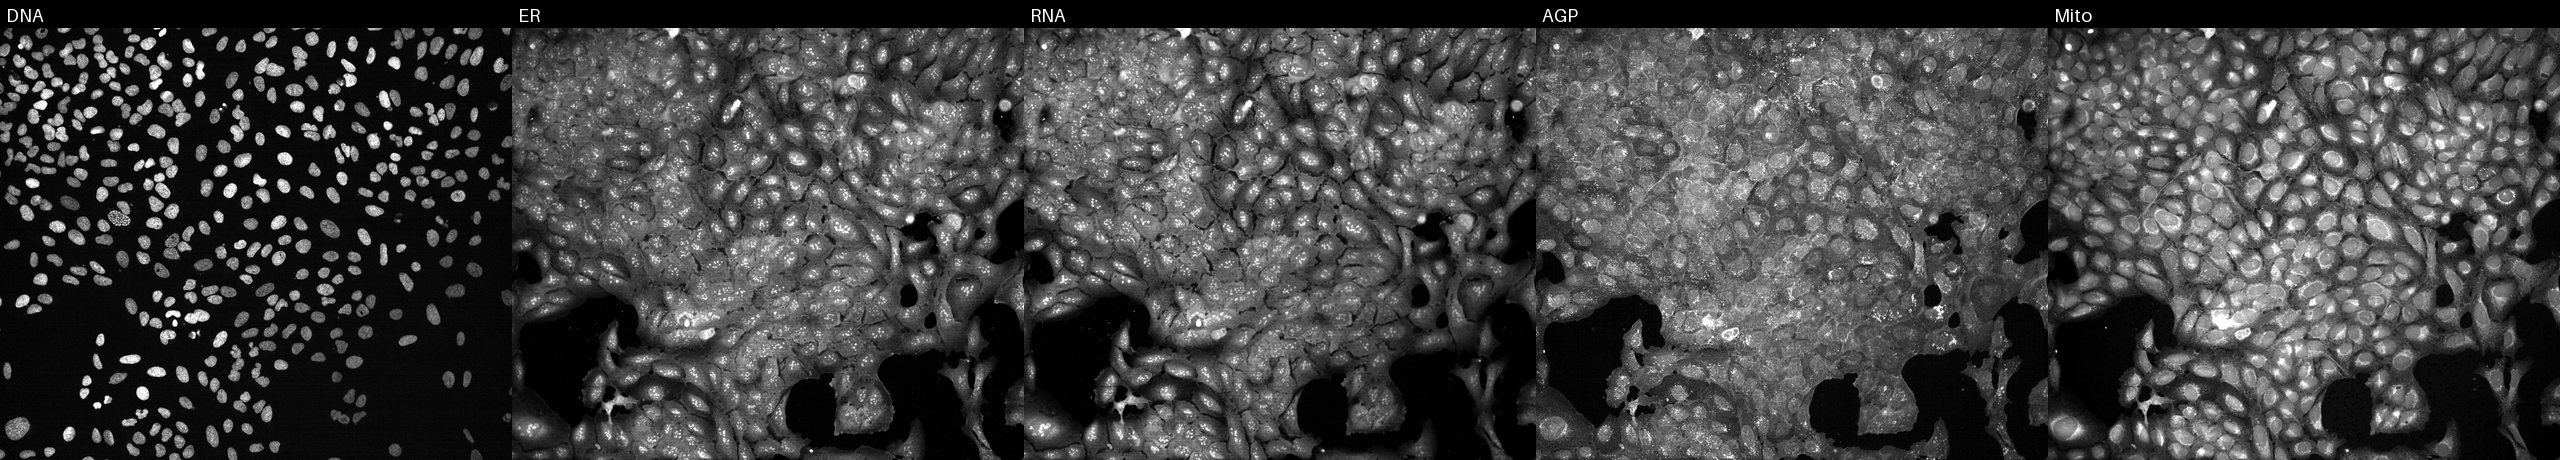
U2OS cells, Cell Painting assay, following CRISPR knockout of ABCA9 (JUMP id JCP2022_800030). Channels (left→right): DNA, ER, RNA, AGP, and Mito. Each panel is percentile-stretched 16-bit fluorescence.